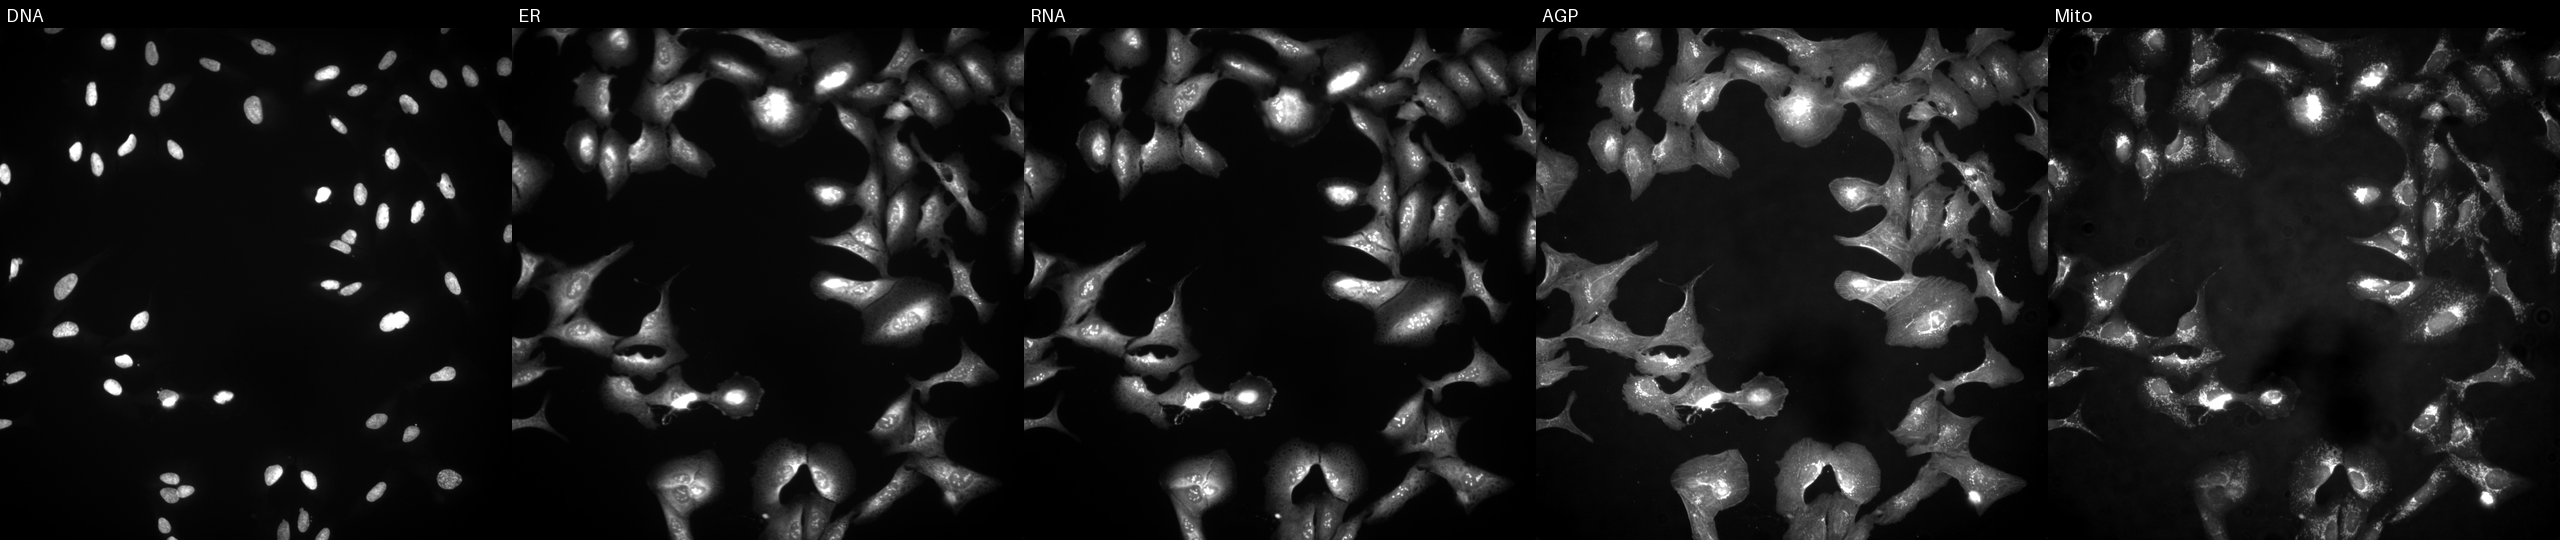
High-content fluorescence microscopy (Cell Painting). Cell line: U2OS. Perturbation: transduced with an ORF construct for SSNA1. The five panels, left to right, show DNA, ER, RNA, AGP, and Mito. Source 4, plate BR00124790, well G05.